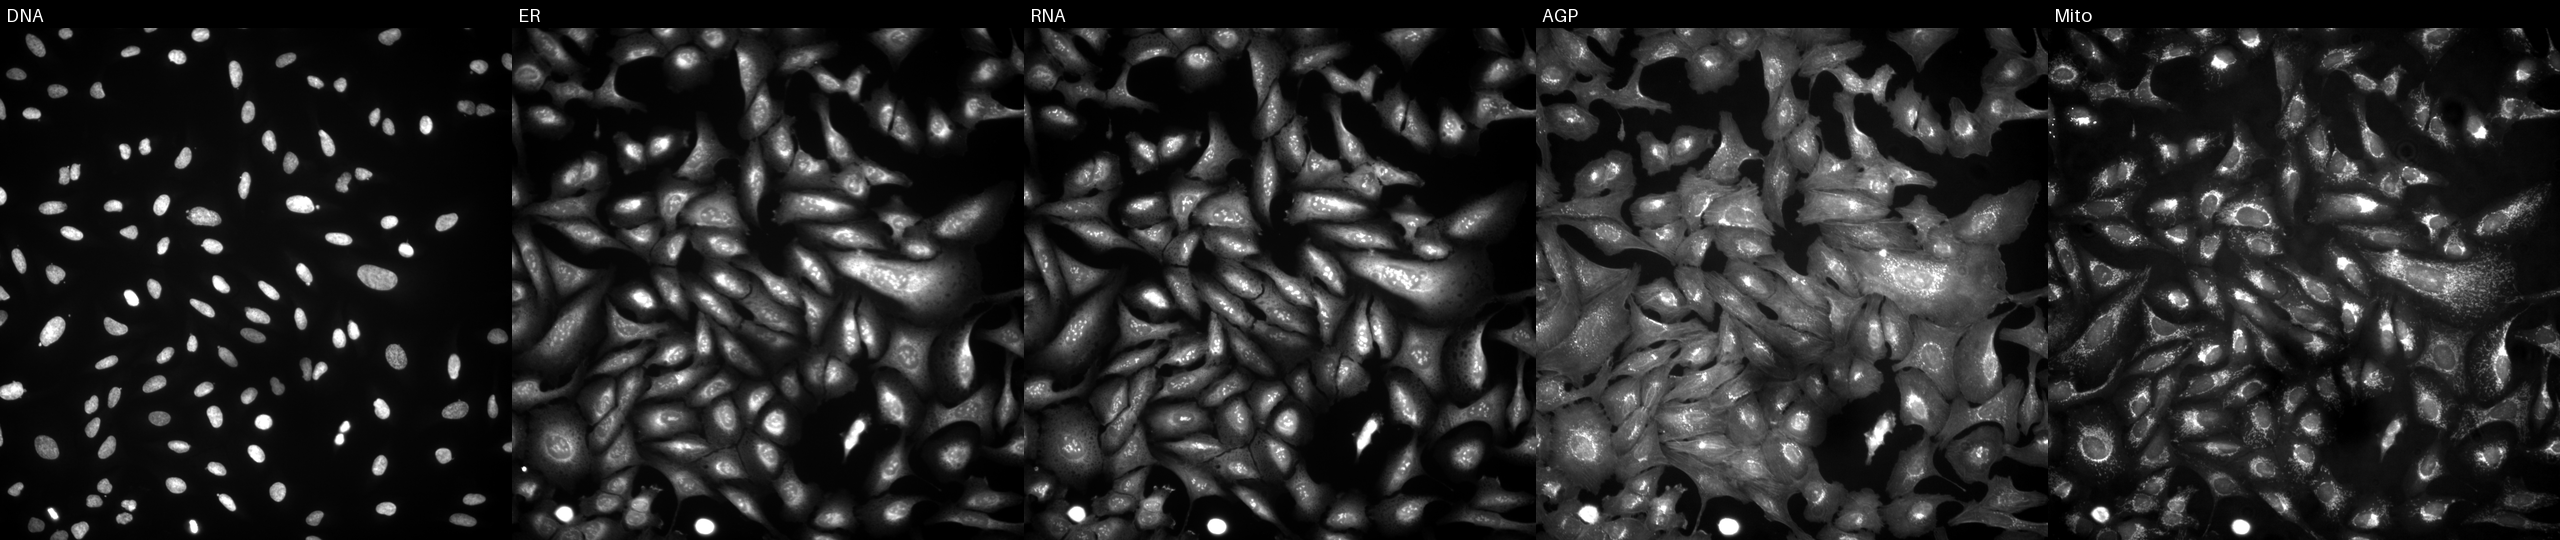
From left to right: Hoechst 33342, concanavalin A, SYTO 14, phalloidin and WGA, MitoTracker. U2OS osteosarcoma cells overexpressing MRPL47 via ORF transduction. Cell Painting assay, JUMP-CP dataset.